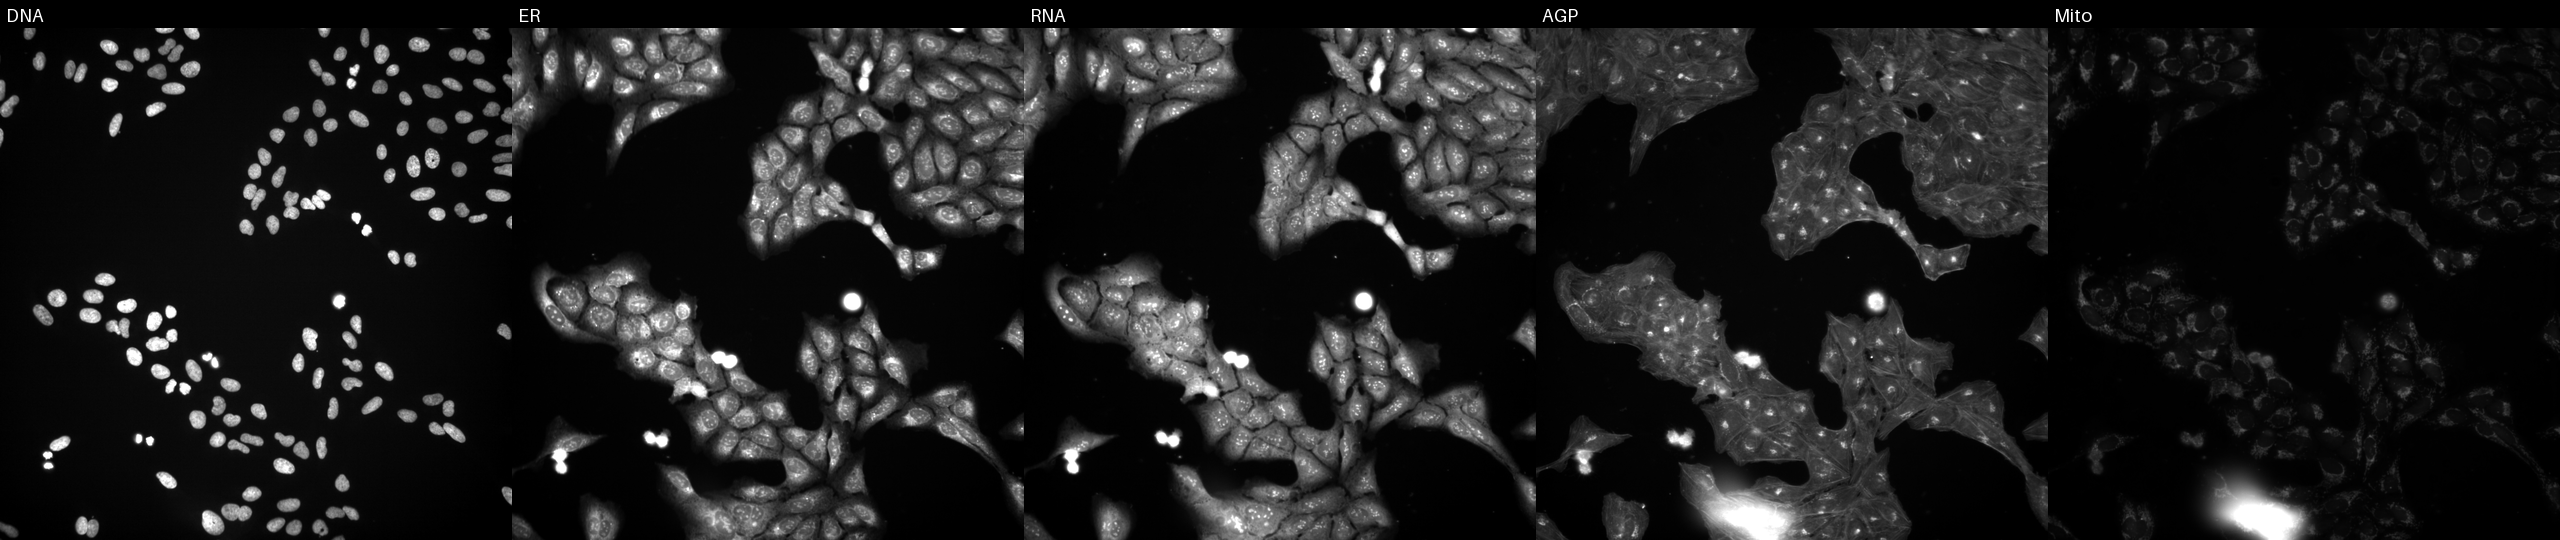
U2OS cells, Cell Painting assay, perturbed with a small-molecule compound (InChIKey VINKRBHHXZQUKV-UHFFFAOYSA-N). Channels (left→right): DNA (nuclei); ER (endoplasmic reticulum); RNA (nucleoli and cytoplasmic RNA); AGP (actin cytoskeleton, Golgi, and plasma membrane); Mito (mitochondria). Each panel is percentile-stretched 16-bit fluorescence. Source 3, plate BR5867b3, well K19.